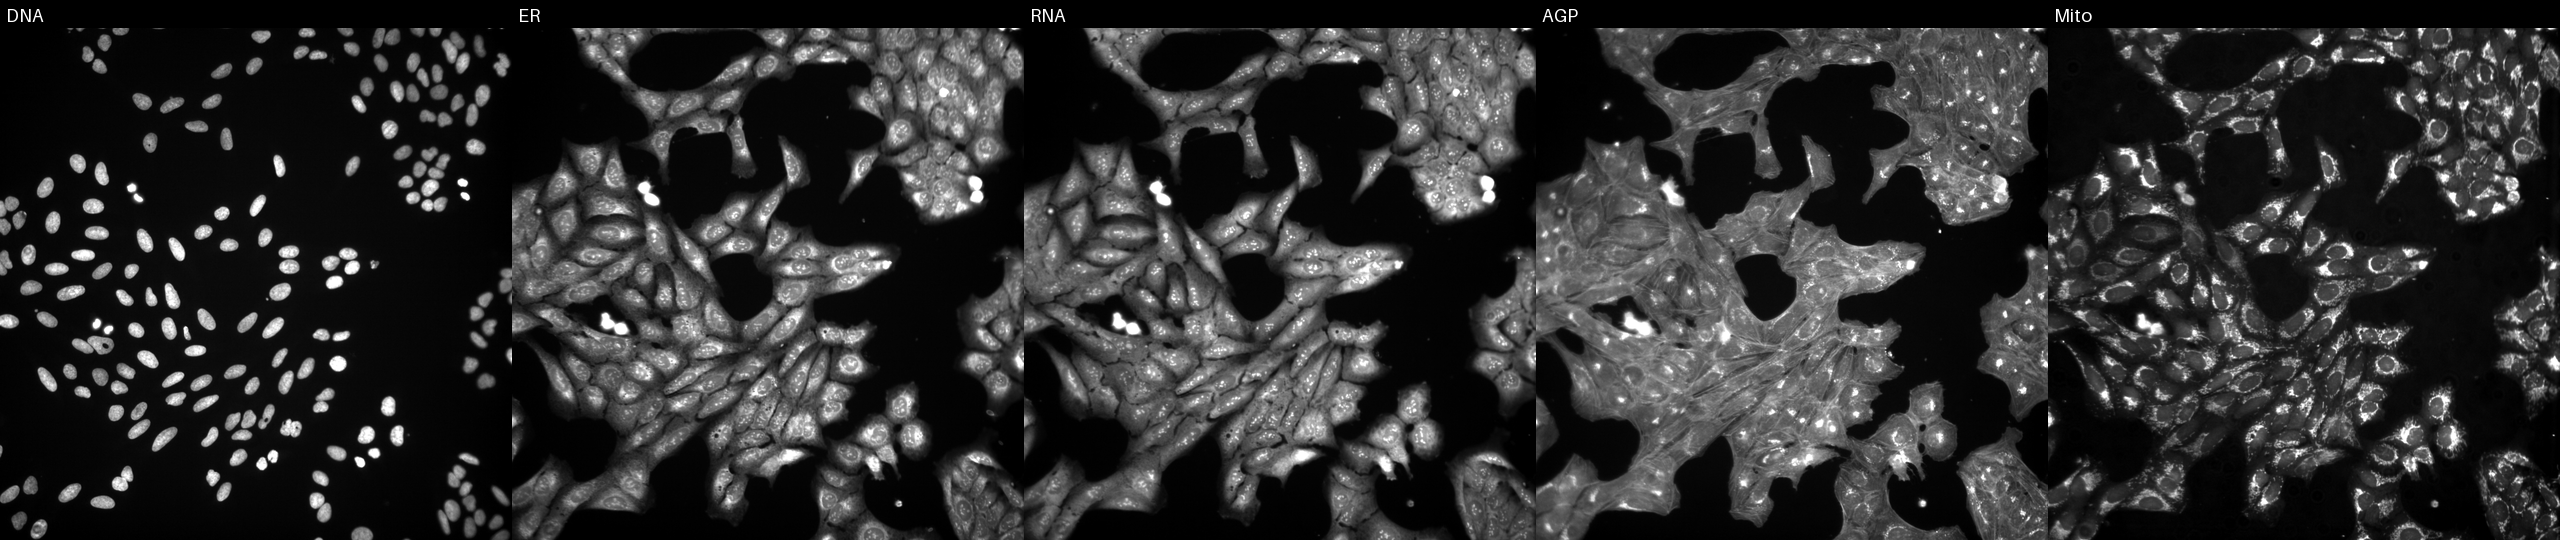
U2OS cells, Cell Painting assay, treated with dexamethasone (positive-control compound) (JUMP id JCP2022_025848). Channels (left→right): Hoechst 33342, concanavalin A, SYTO 14, phalloidin and WGA, MitoTracker. Each panel is percentile-stretched 16-bit fluorescence.